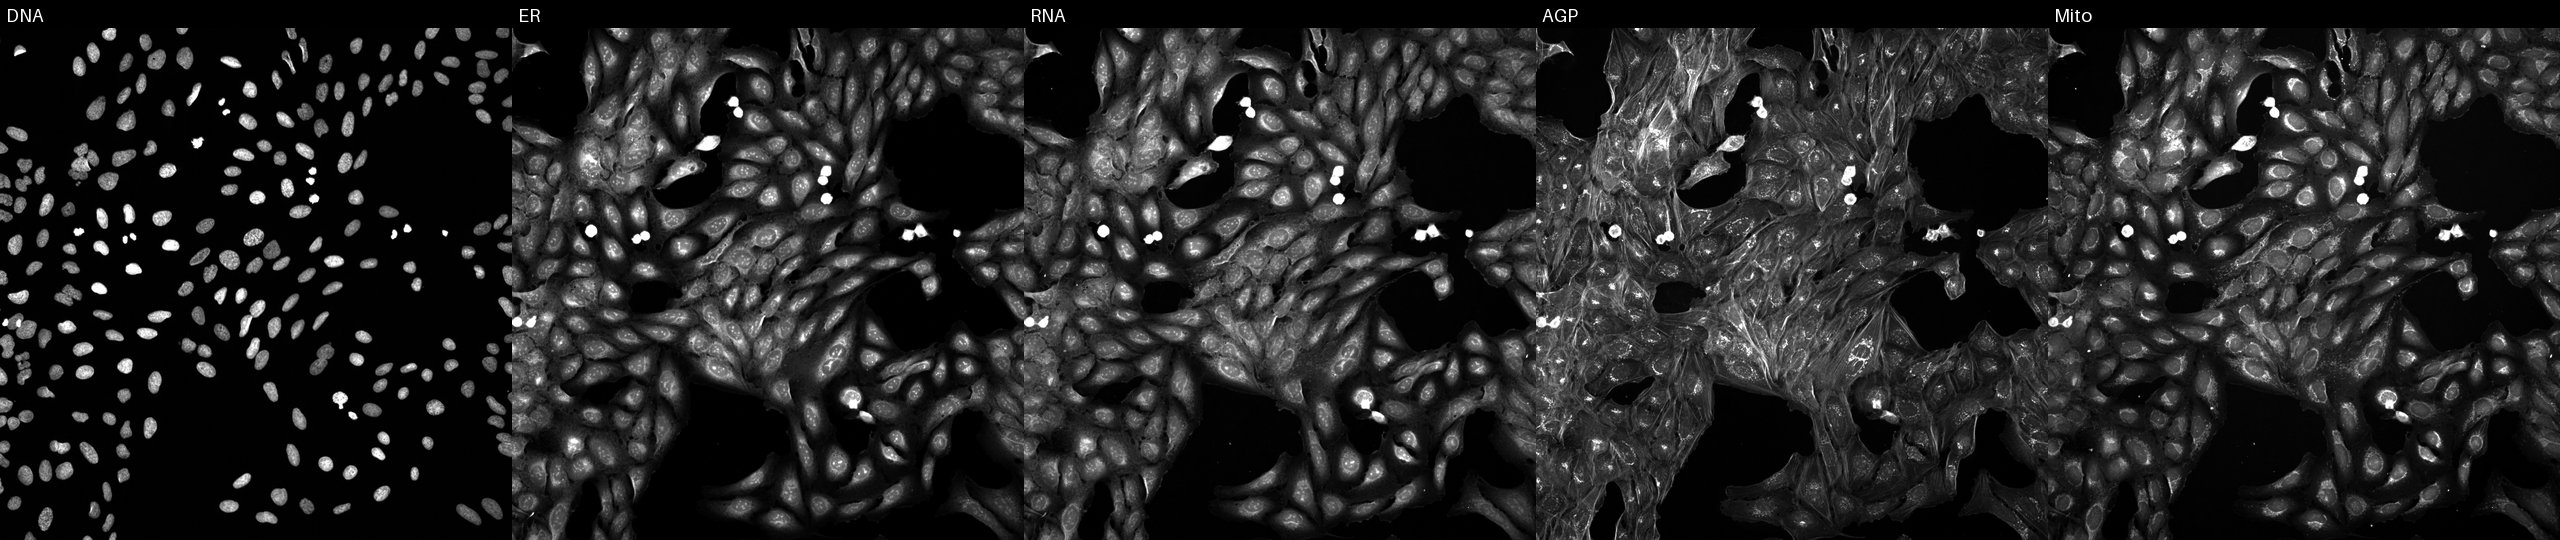
The five panels, left to right, show DNA (nuclei); ER (endoplasmic reticulum); RNA (nucleoli and cytoplasmic RNA); AGP (actin cytoskeleton, Golgi, and plasma membrane); Mito (mitochondria). U2OS osteosarcoma cells perturbed with a small-molecule compound (JUMP id JCP2022_063558). Cell Painting assay, JUMP-CP dataset. Source 5, plate APTJUM105, well D19.